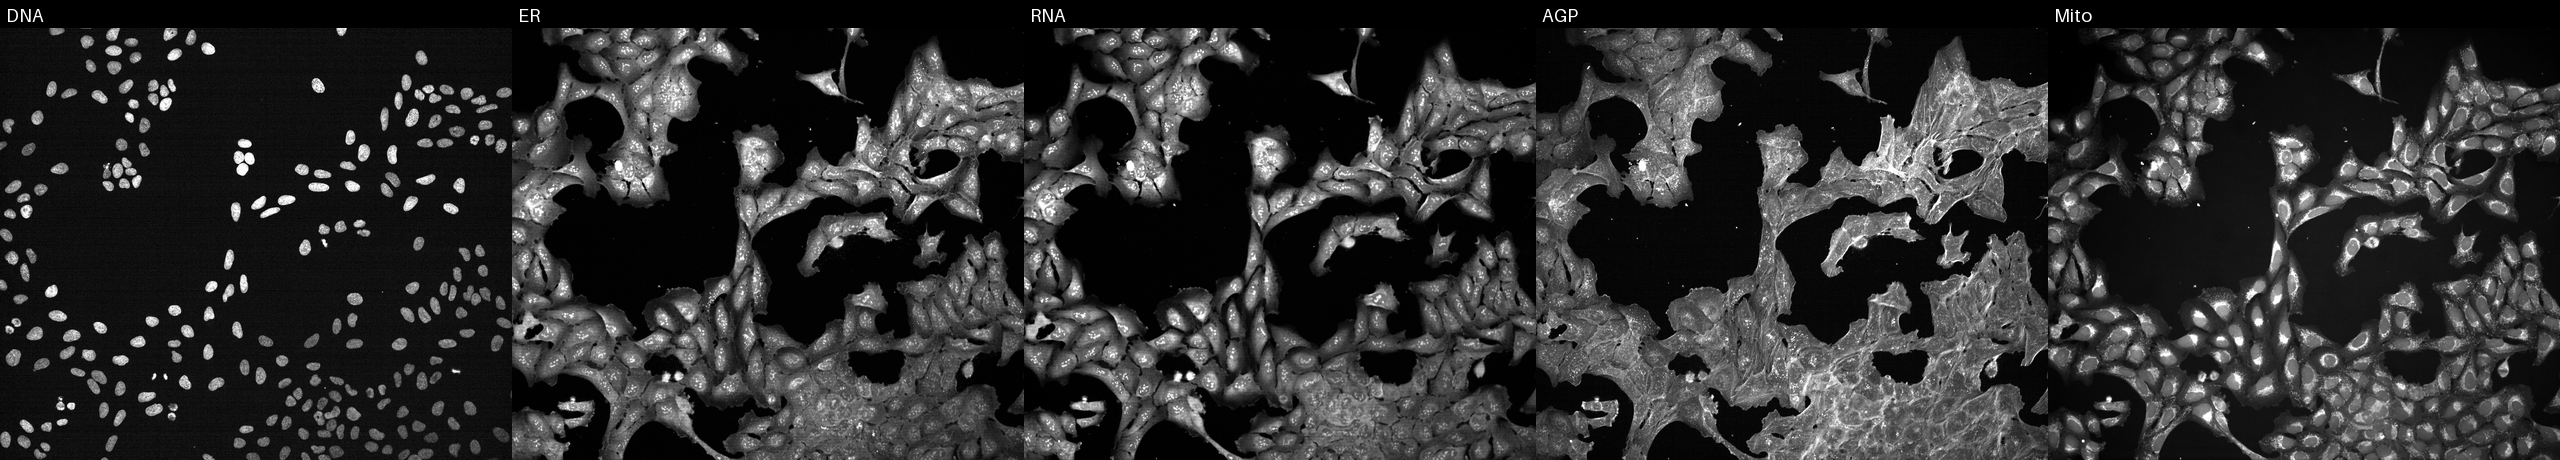
Five-channel Cell Painting image of U2OS cells exposed to a small-molecule compound [SMILES: O=c1n(CCCN2CCN(c3cccc(Cl)c3)CC2)nc2ccccn12]. From left to right: DNA, ER, RNA, AGP, and Mito.